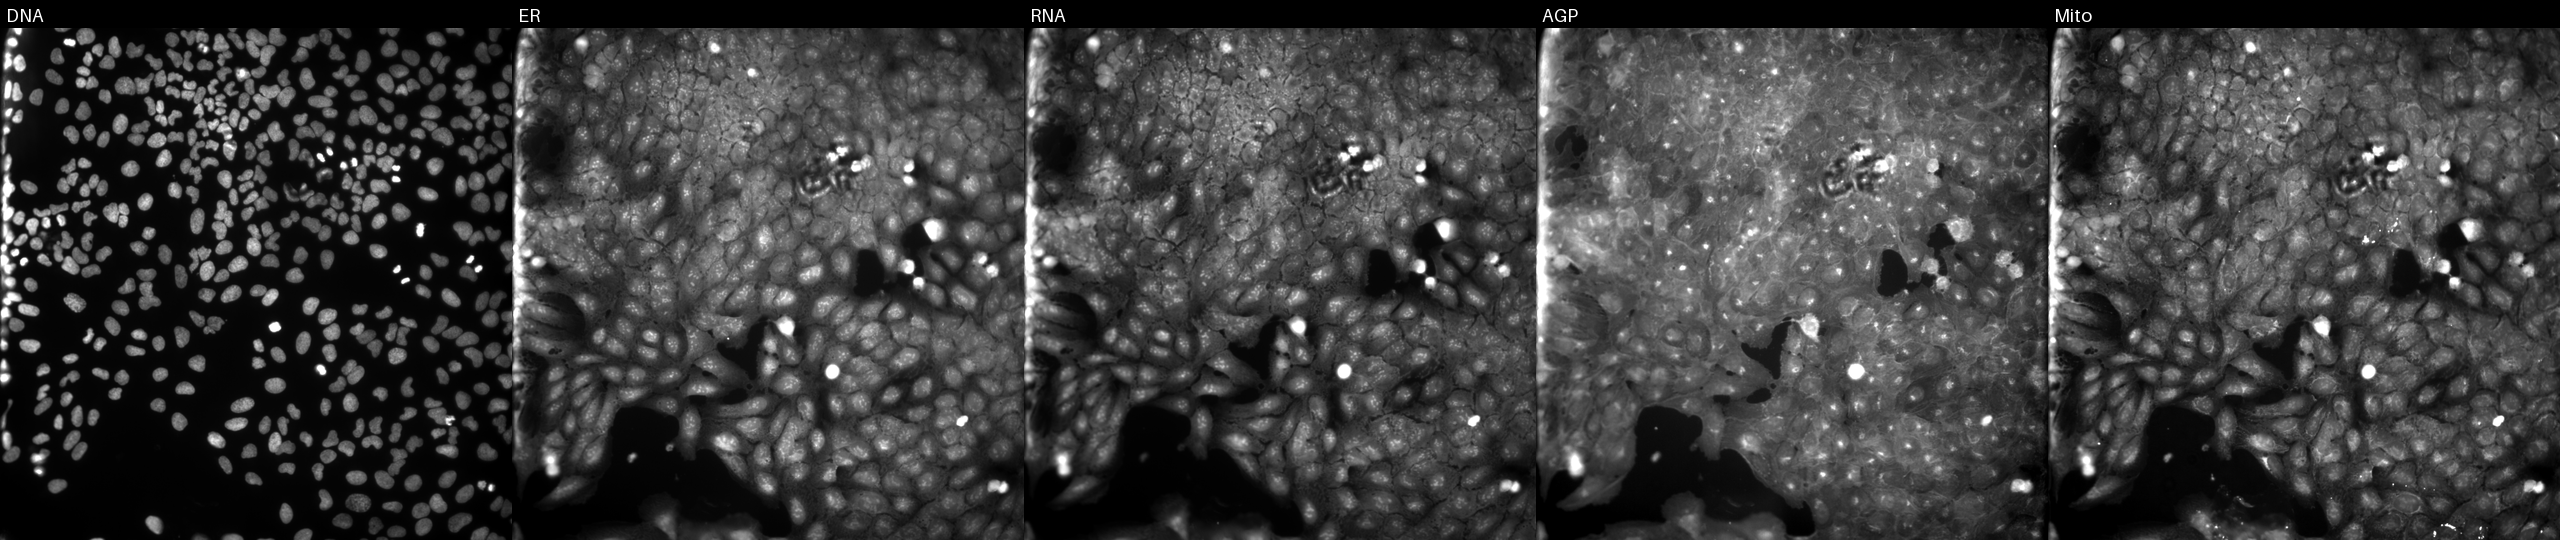
This image strip shows the five Cell Painting channels for a single field of U2OS cells perturbed with a small-molecule compound (InChIKey LFYXALLUODLTQG-UHFFFAOYSA-N) [SMILES: Cc1cc[nH]c(=NC(=O)c2ccc(Cl)c([N+](=O)[O-])c2)c1] (JUMP id JCP2022_049186). Channels (left→right): Hoechst 33342, concanavalin A, SYTO 14, phalloidin and WGA, MitoTracker.